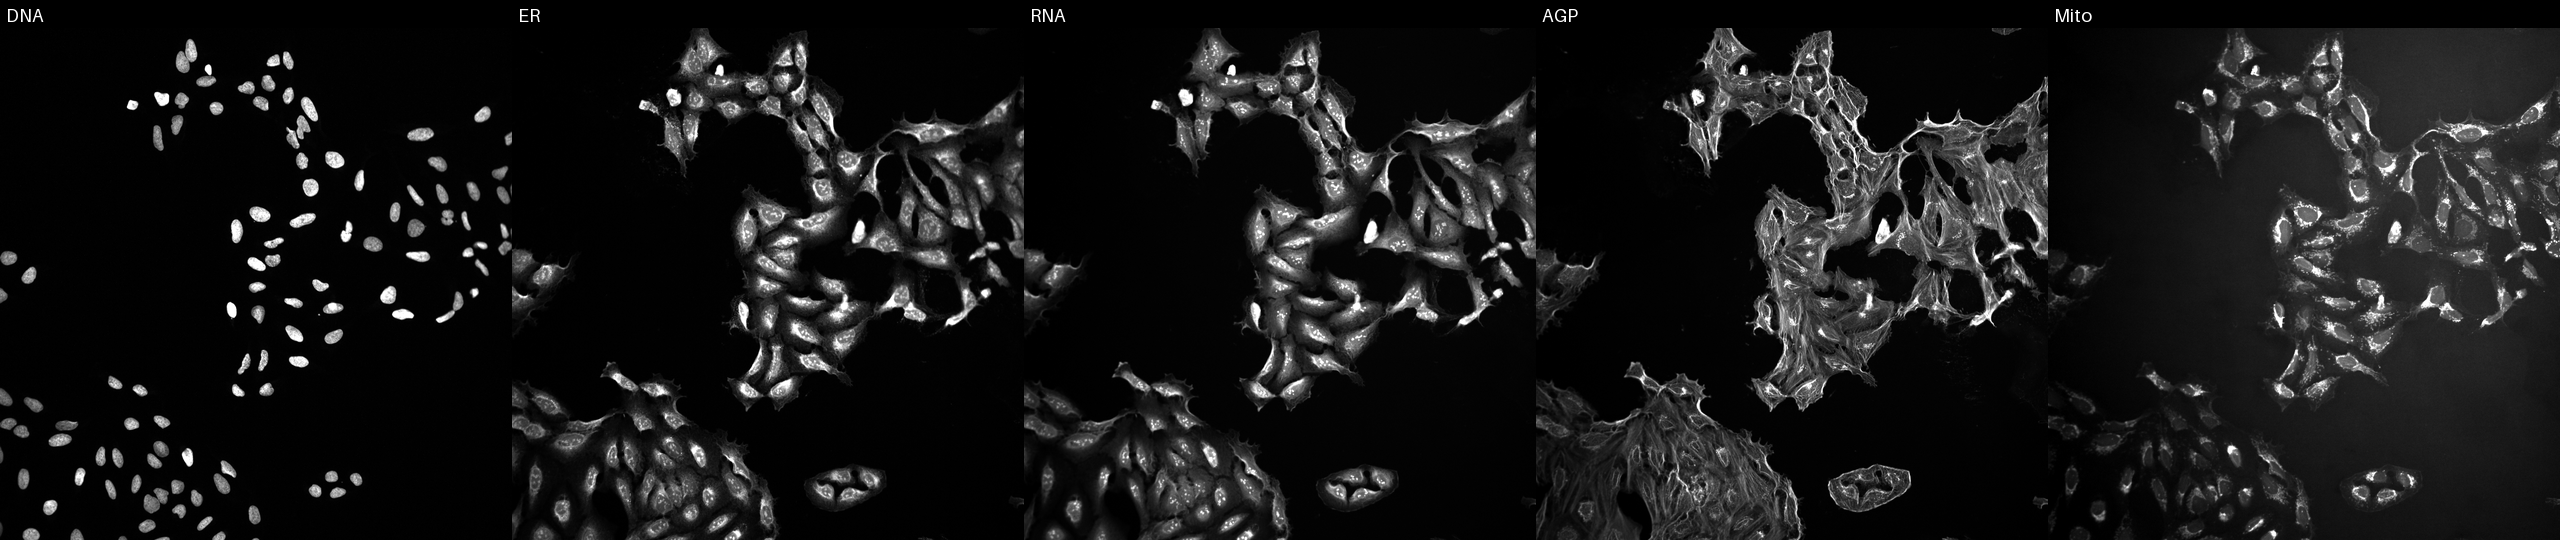
JUMP Cell Painting — TARGET2 plate. U2OS cells treated with DMSO vehicle only (negative control). Channels (left→right): DNA (nuclei); ER (endoplasmic reticulum); RNA (nucleoli and cytoplasmic RNA); AGP (actin cytoskeleton, Golgi, and plasma membrane); Mito (mitochondria).